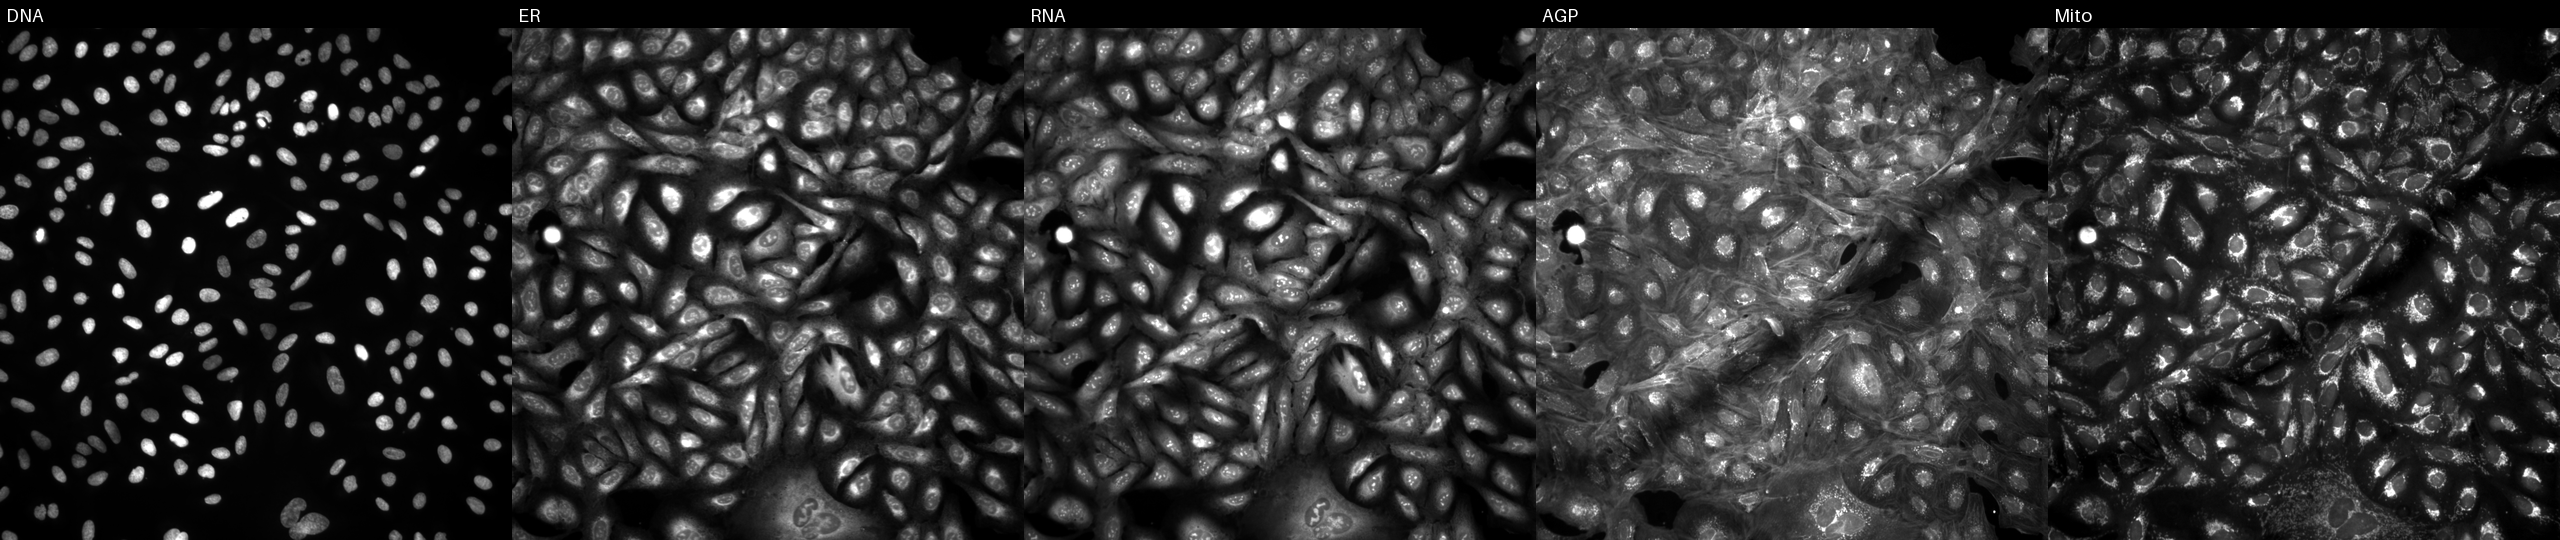
Panels show, left to right, DNA (nuclei); ER (endoplasmic reticulum); RNA (nucleoli and cytoplasmic RNA); AGP (actin cytoskeleton, Golgi, and plasma membrane); Mito (mitochondria). U2OS osteosarcoma cells in an empty control well (no perturbation) (JUMP id JCP2022_999999). Cell Painting assay, JUMP-CP dataset.